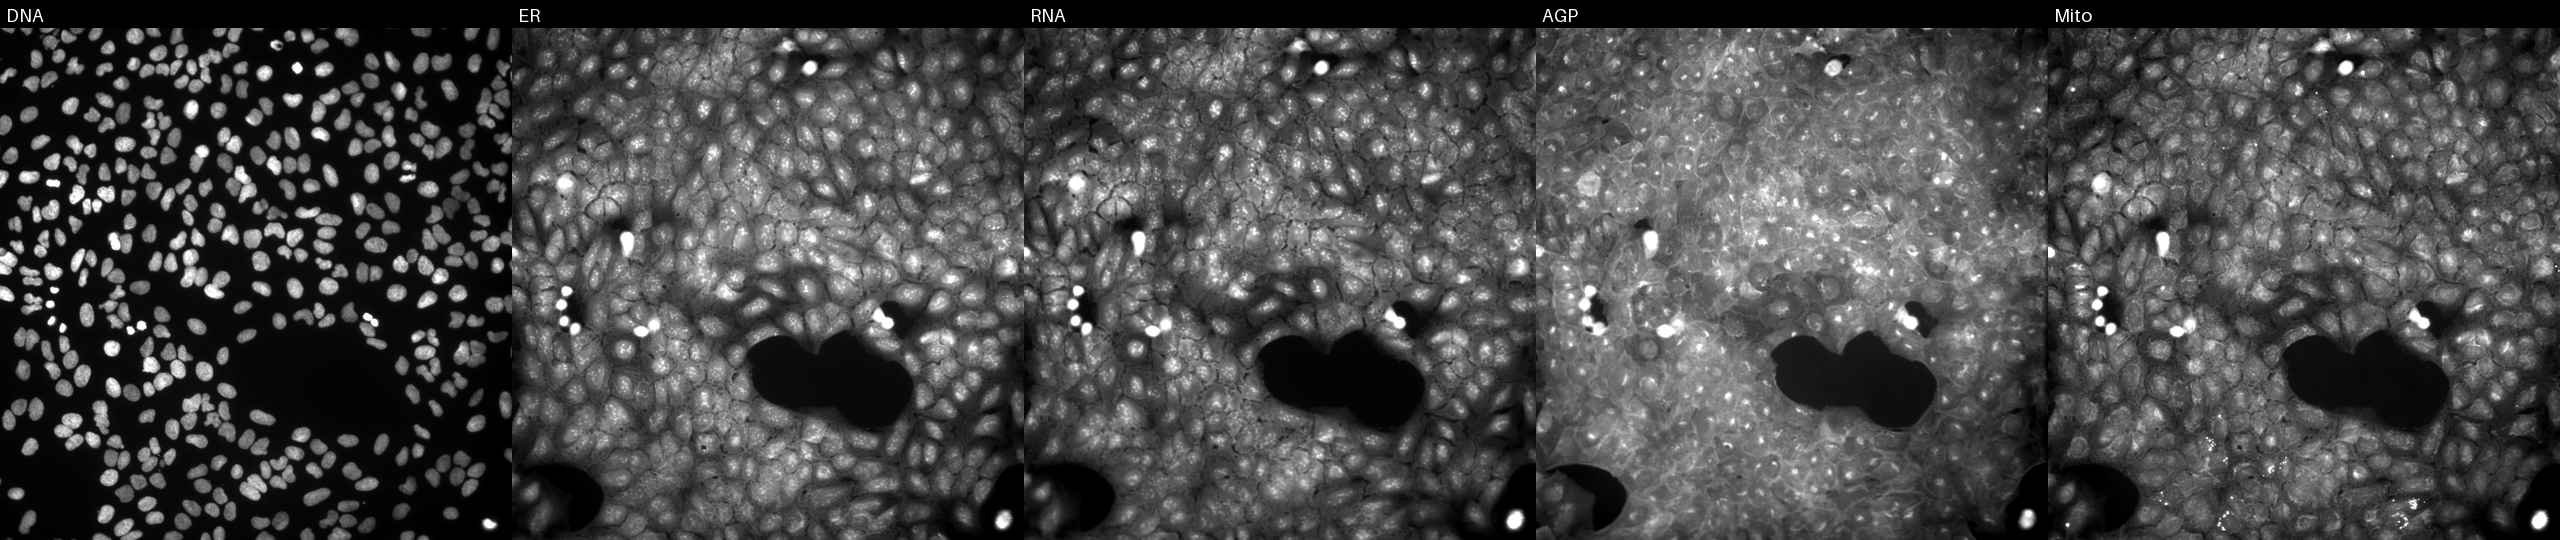
JUMP Cell Painting — COMPOUND plate. U2OS cells treated with a small-molecule compound [SMILES: O=C(Oc1cccc(C(=S)N2CCOCC2)c1)c1ccc([N+](=O)[O-])cc1]. From left to right: DNA, ER, RNA, AGP, and Mito. Source 9, plate GR00003382, well T27.